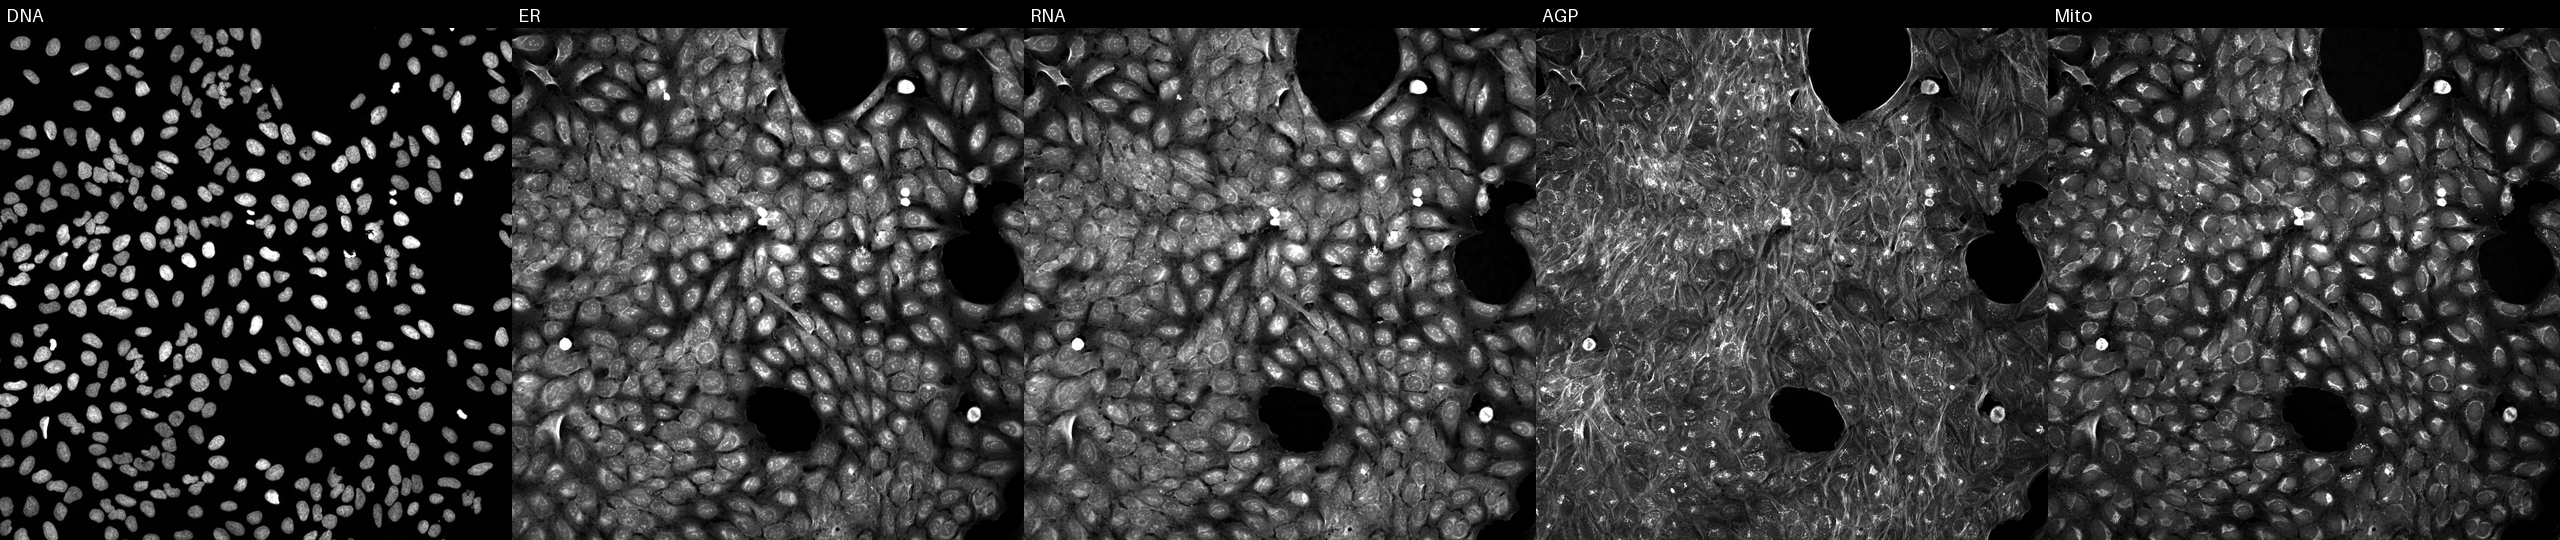
High-content fluorescence microscopy (Cell Painting). Cell line: U2OS. Perturbation: exposed to a small-molecule compound (InChIKey XKHQOPAXIVKBTI-UHFFFAOYSA-N) (JUMP id JCP2022_104200). The five panels, left to right, show Hoechst 33342, concanavalin A, SYTO 14, phalloidin and WGA, MitoTracker.